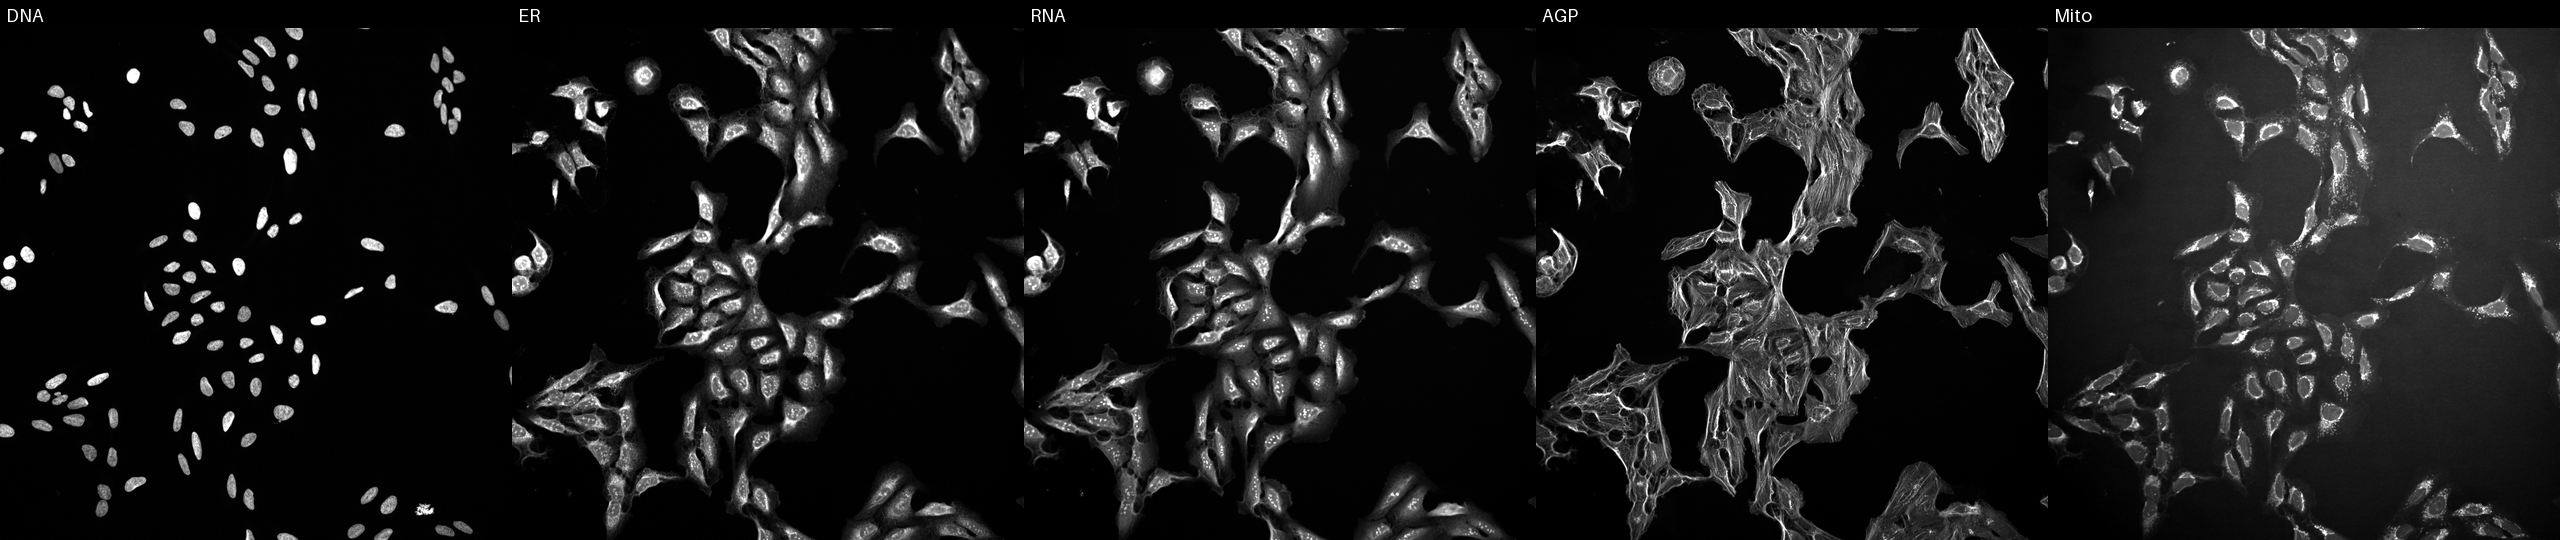
This image strip shows the five Cell Painting channels for a single field of U2OS cells exposed to a small-molecule compound (JUMP id JCP2022_050271). The five panels, left to right, show DNA (nuclei); ER (endoplasmic reticulum); RNA (nucleoli and cytoplasmic RNA); AGP (actin cytoskeleton, Golgi, and plasma membrane); Mito (mitochondria).